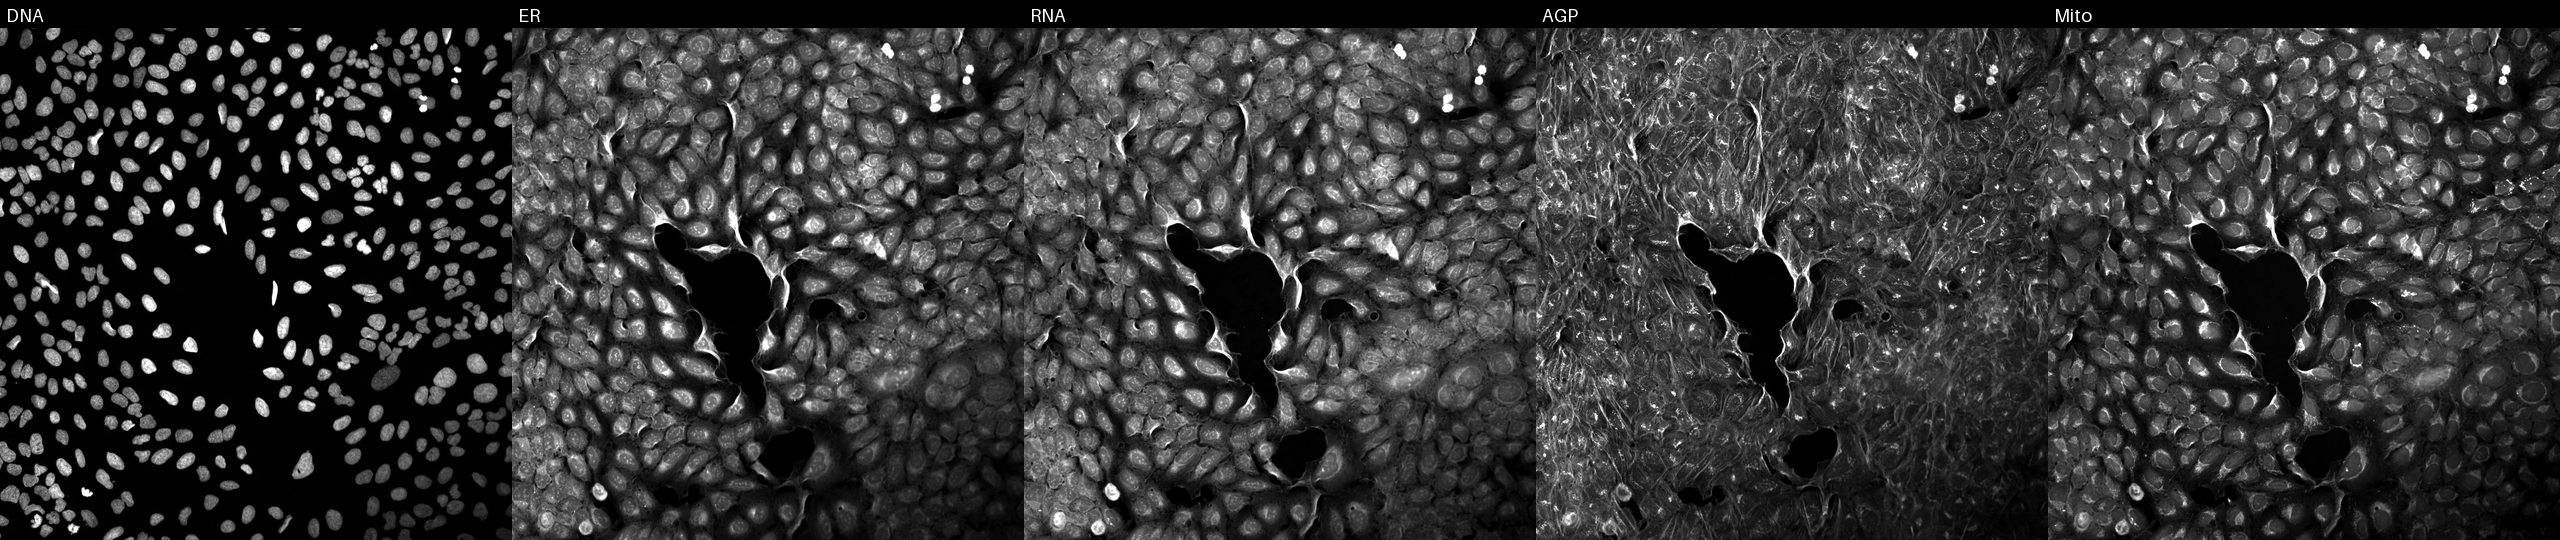
U2OS cells, Cell Painting assay, perturbed with a small-molecule compound (JUMP id JCP2022_104724). Channels (left→right): DNA, ER, RNA, AGP, and Mito. Each panel is percentile-stretched 16-bit fluorescence.